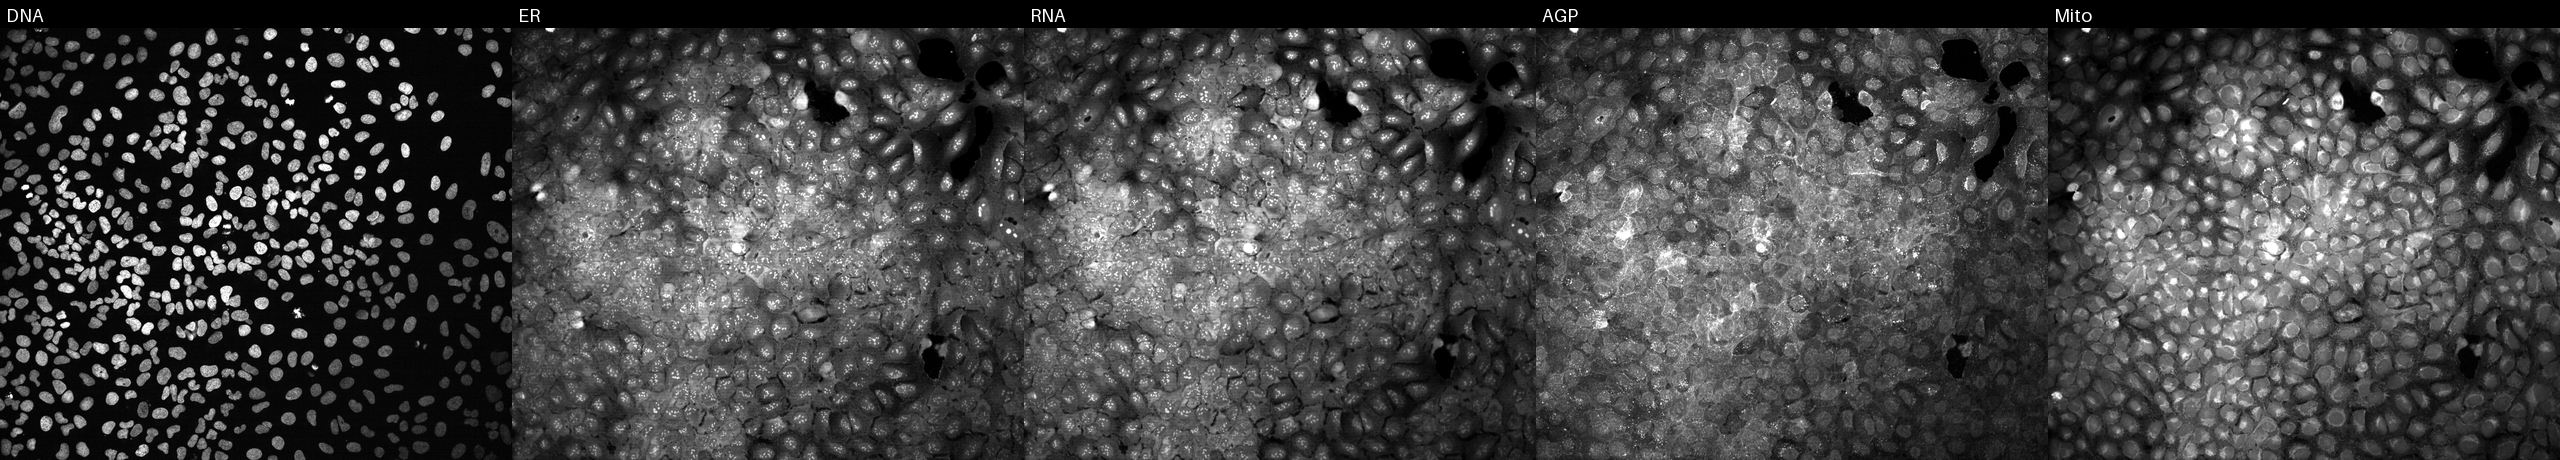
High-content fluorescence microscopy (Cell Painting). Cell line: U2OS. Perturbation: with SLC17A1 knocked out by CRISPR (JUMP id JCP2022_806394). Panels show, left to right, Hoechst 33342, concanavalin A, SYTO 14, phalloidin and WGA, MitoTracker.